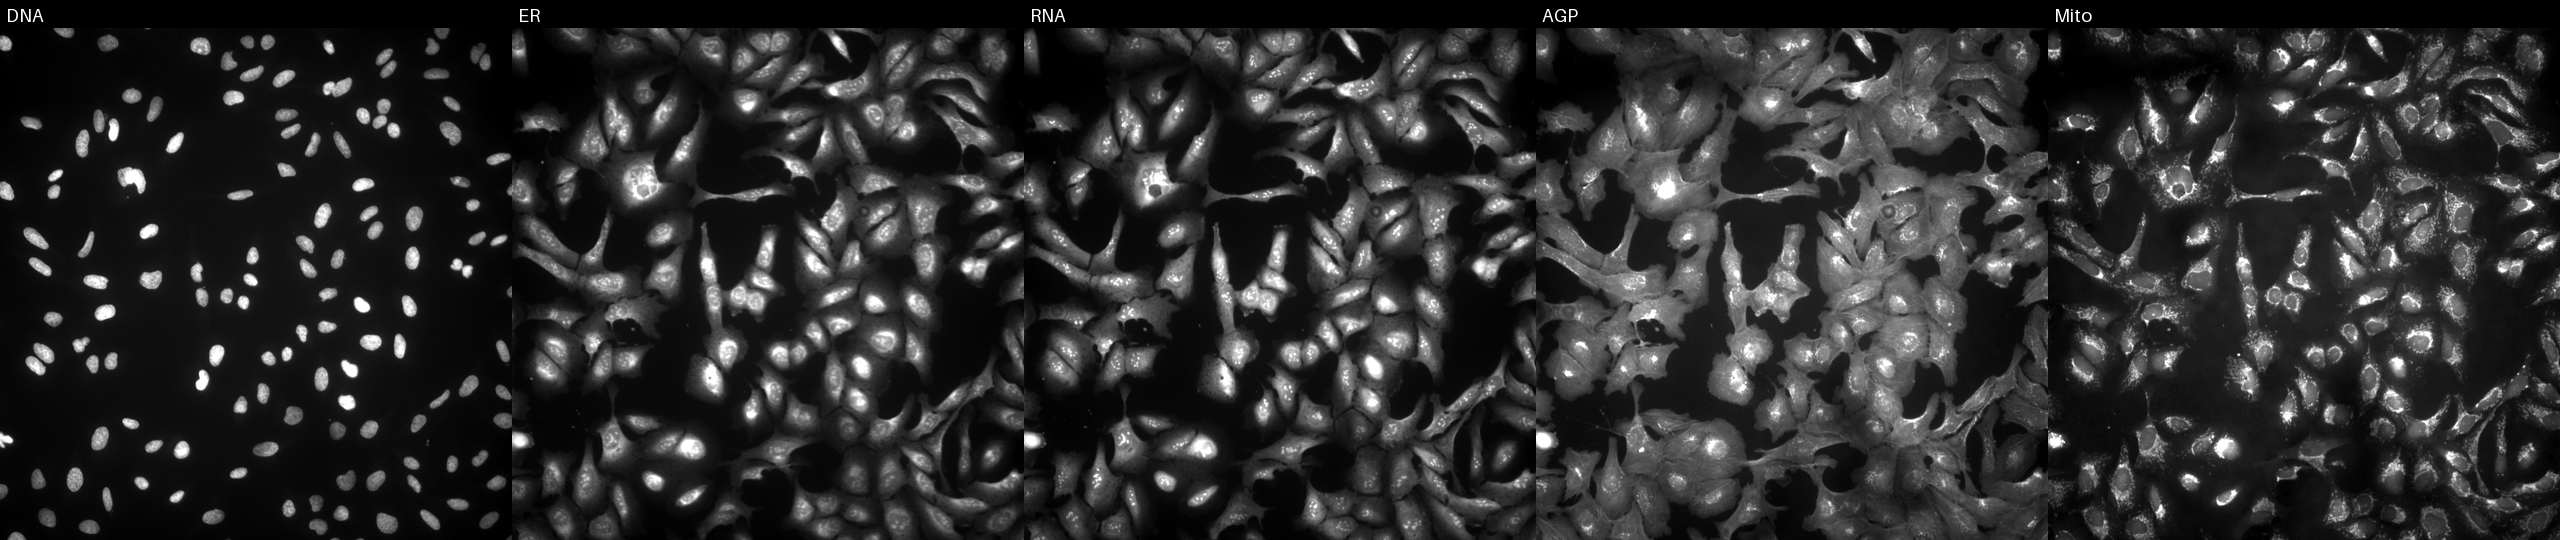
JUMP Cell Painting — ORF plate. U2OS cells overexpressing SERINC3 via ORF transduction (JUMP id JCP2022_902408). Channels (left→right): DNA (nuclei); ER (endoplasmic reticulum); RNA (nucleoli and cytoplasmic RNA); AGP (actin cytoskeleton, Golgi, and plasma membrane); Mito (mitochondria).